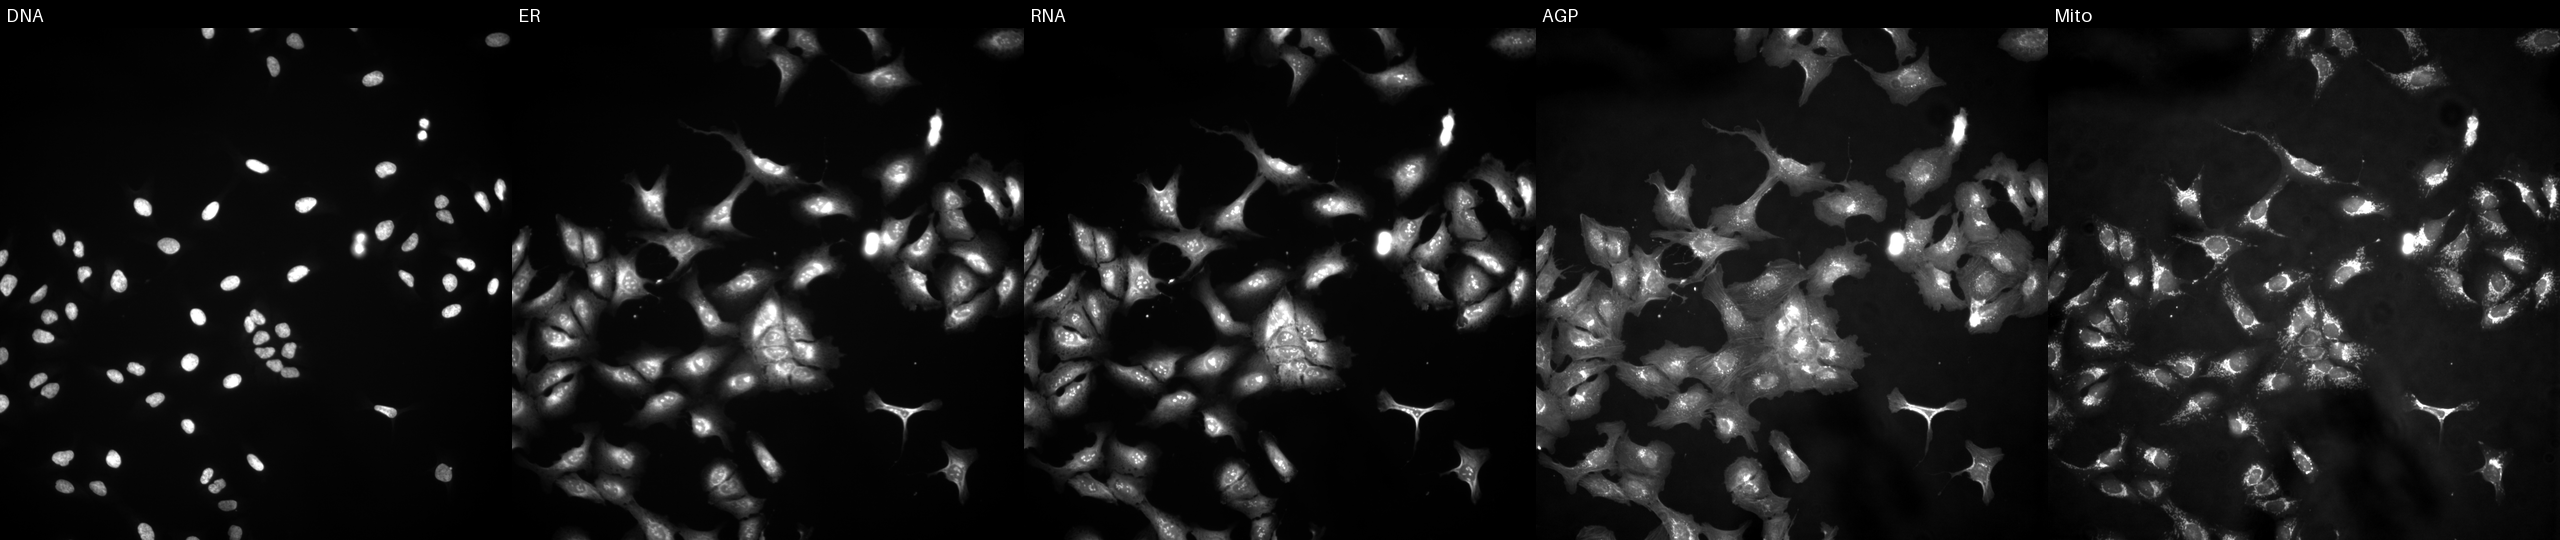
JUMP Cell Painting — ORF plate. U2OS cells expressing LacZ (ORF negative control). The five panels, left to right, show Hoechst 33342, concanavalin A, SYTO 14, phalloidin and WGA, MitoTracker.